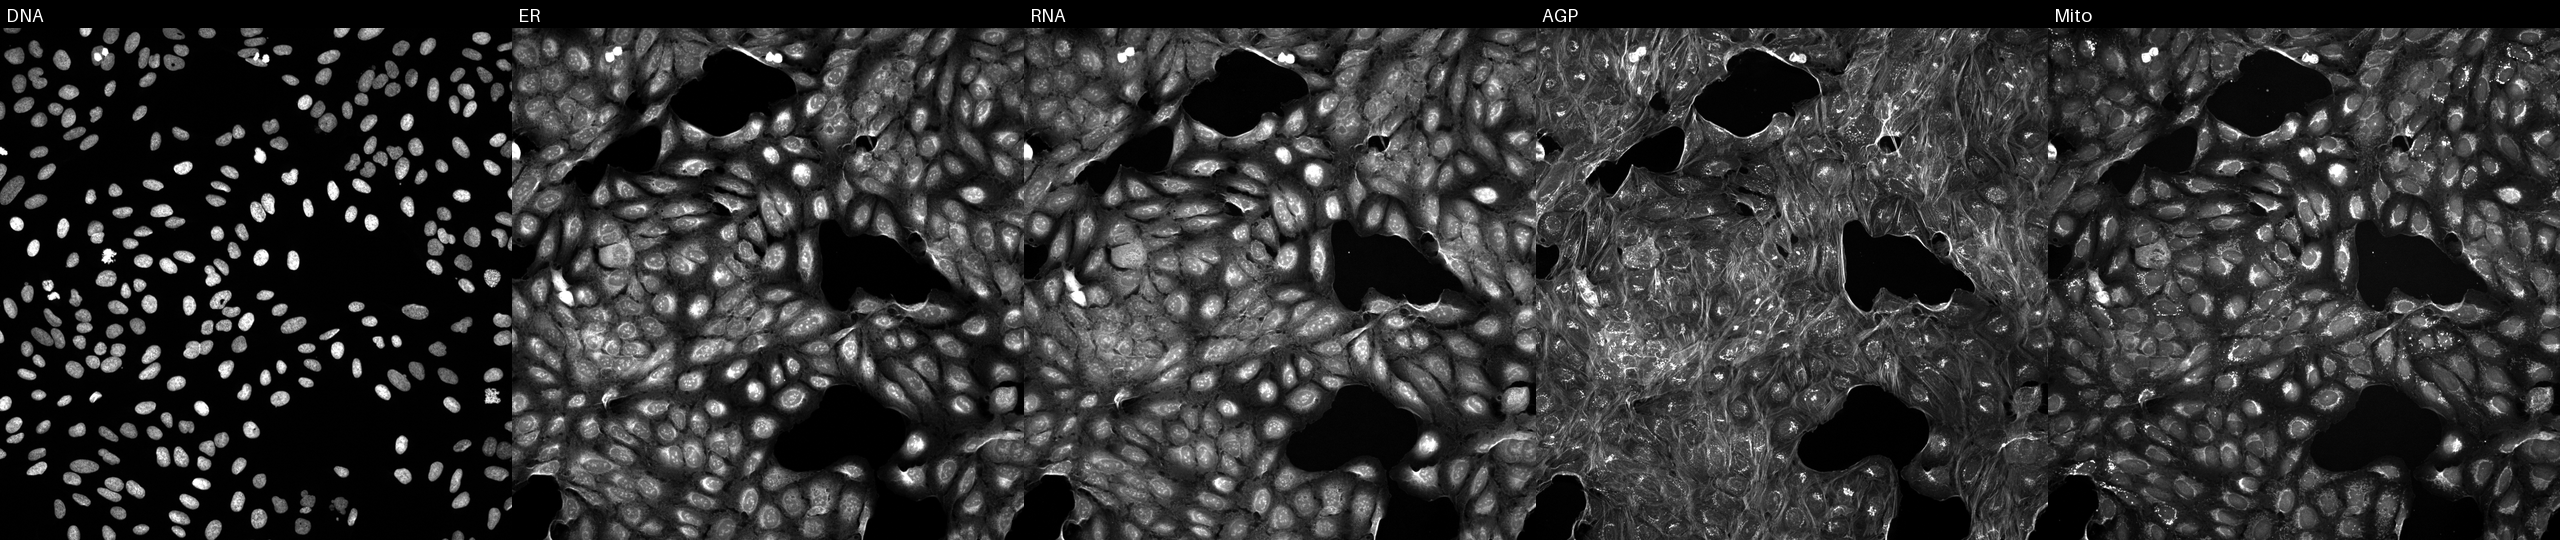
High-content fluorescence microscopy (Cell Painting). Cell line: U2OS. Perturbation: treated with a small-molecule compound (JUMP id JCP2022_001890). The five panels, left to right, show DNA, ER, RNA, AGP, and Mito.